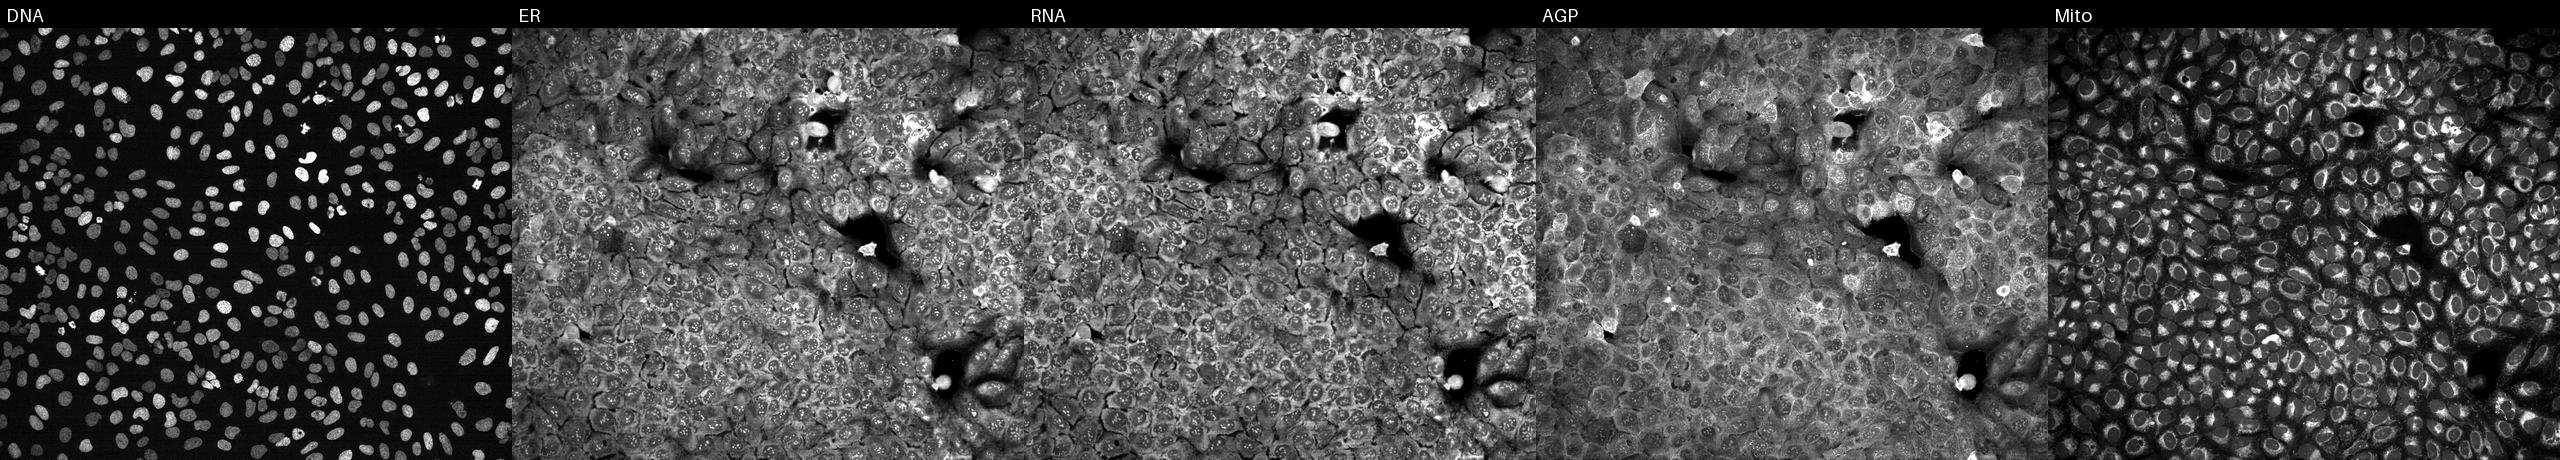
High-content fluorescence microscopy (Cell Painting). Cell line: U2OS. Perturbation: with ATP6V1G3 knocked out by CRISPR. The five panels, left to right, show Hoechst 33342, concanavalin A, SYTO 14, phalloidin and WGA, MitoTracker.